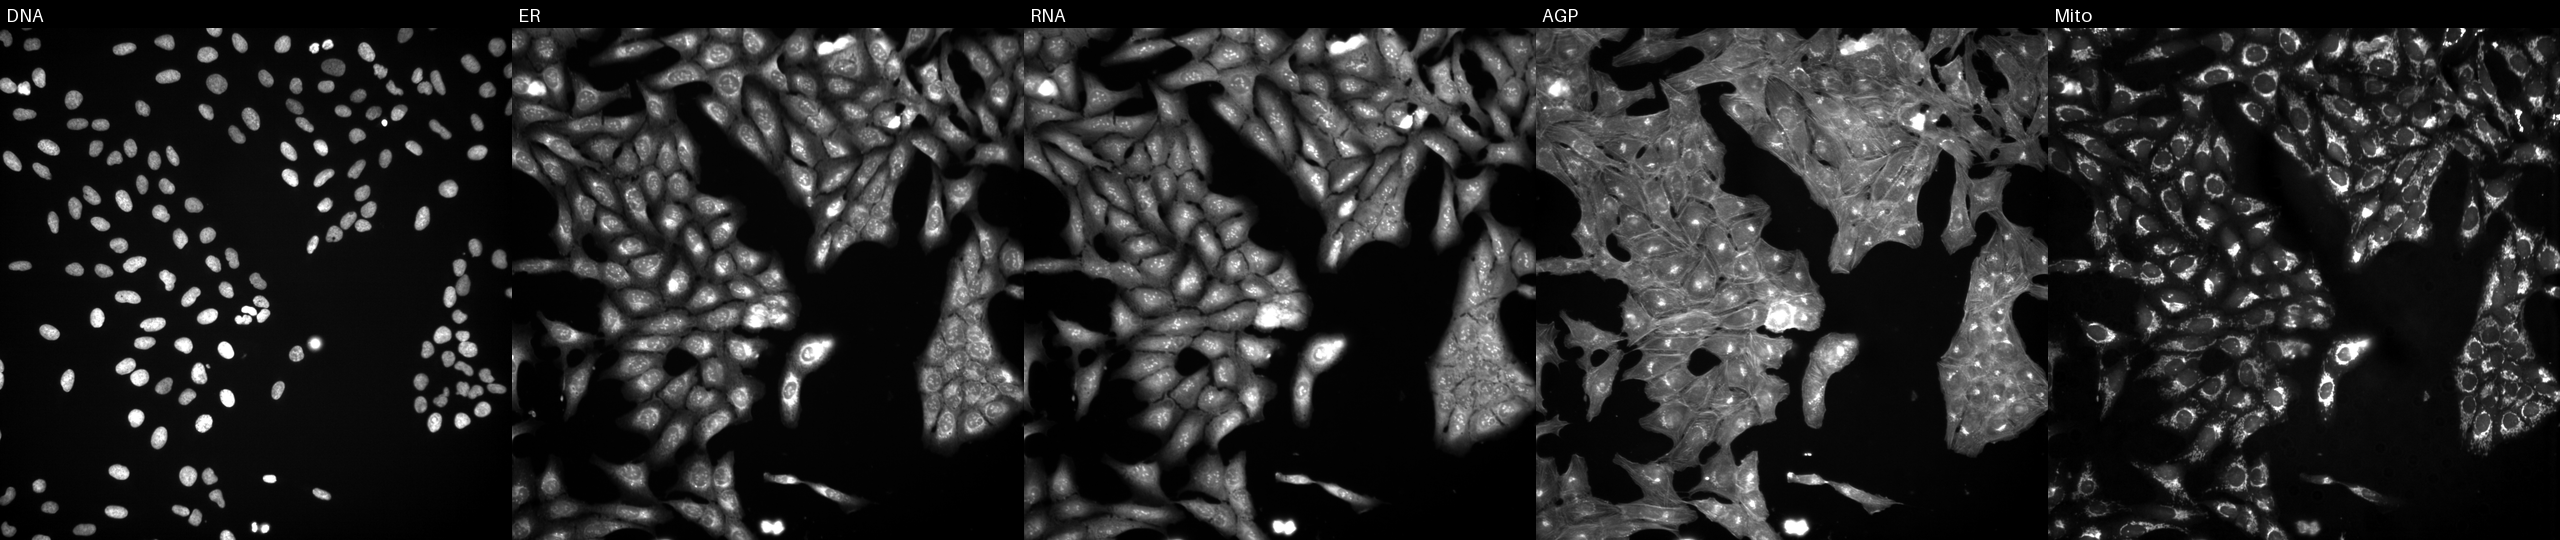
High-content fluorescence microscopy (Cell Painting). Cell line: U2OS. Perturbation: treated with a small-molecule compound (InChIKey WJBLNOPPDWQMCH-UHFFFAOYSA-N). From left to right: DNA (nuclei); ER (endoplasmic reticulum); RNA (nucleoli and cytoplasmic RNA); AGP (actin cytoskeleton, Golgi, and plasma membrane); Mito (mitochondria). Source 3, plate JCPQC053, well O02.